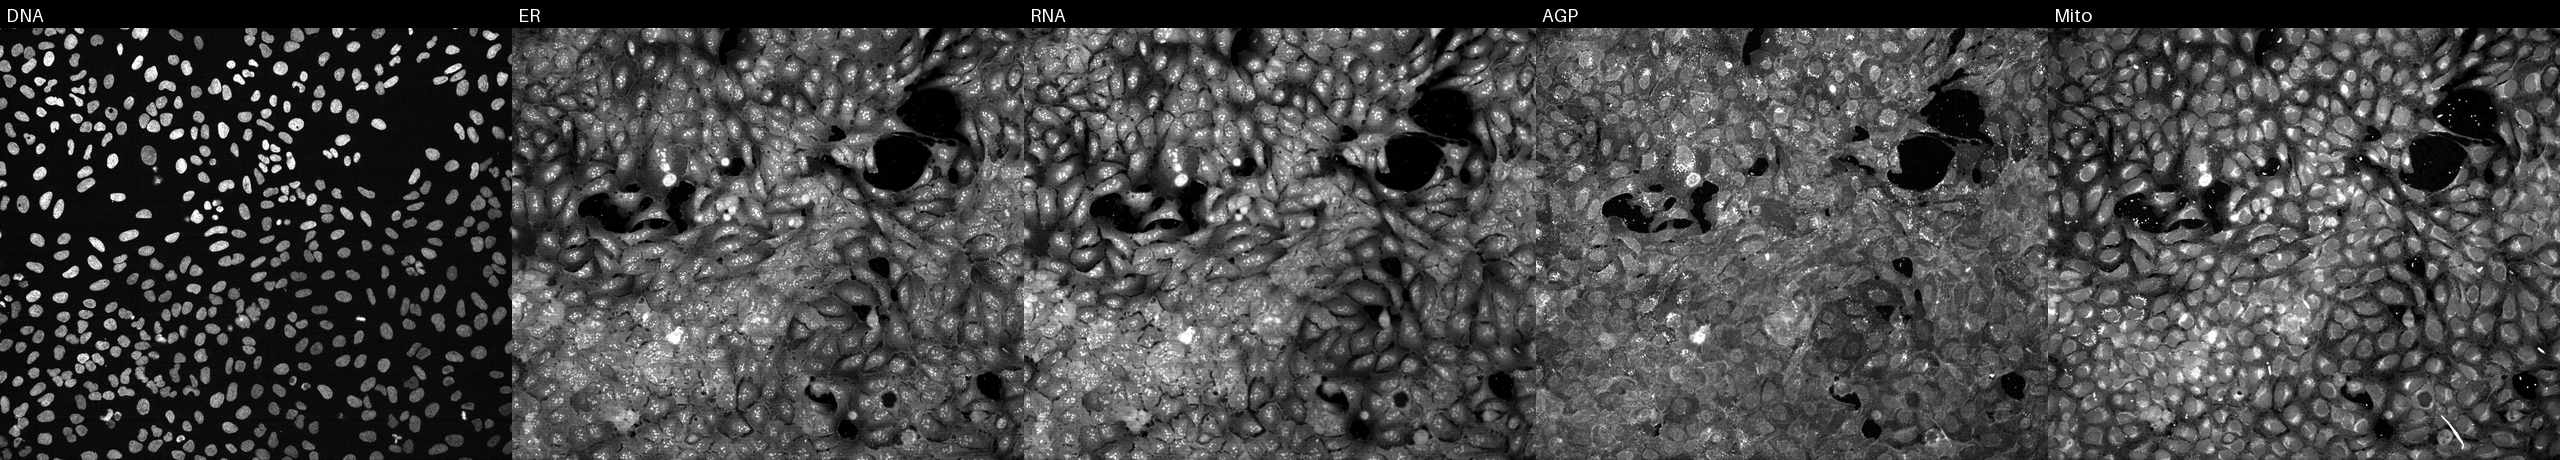
Five-channel Cell Painting image of U2OS cells treated with quinidine (positive-control compound) (JUMP id JCP2022_050797). The five panels, left to right, show Hoechst 33342, concanavalin A, SYTO 14, phalloidin and WGA, MitoTracker. Source 13, plate CP-CC9-R1-01, well G01.